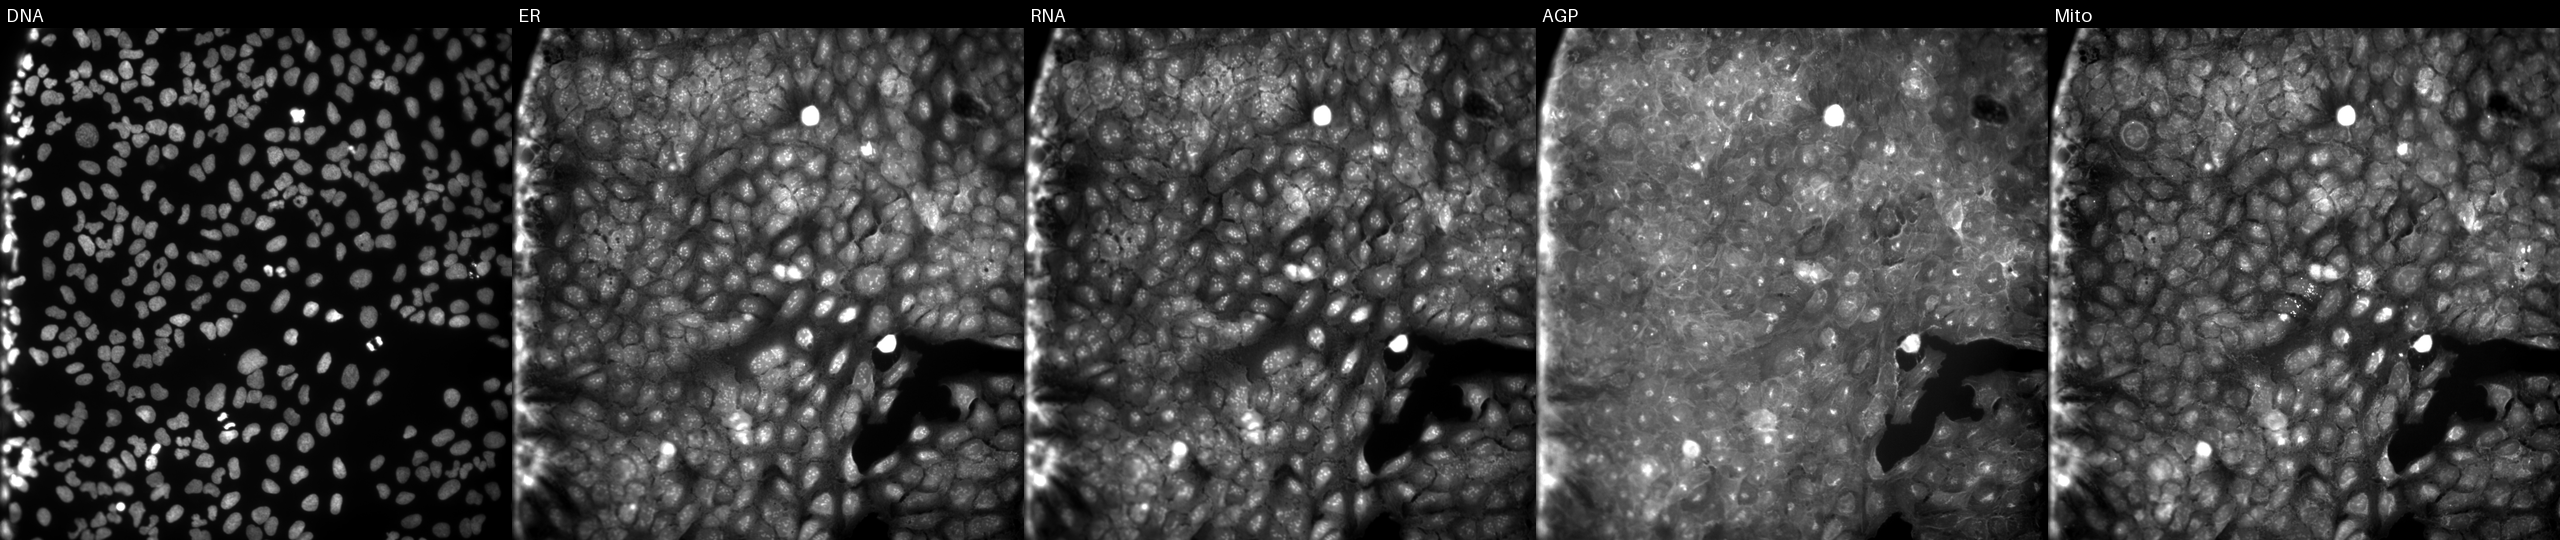
Channels (left→right): Hoechst 33342, concanavalin A, SYTO 14, phalloidin and WGA, MitoTracker. U2OS osteosarcoma cells treated with a small-molecule compound (InChIKey DYVSHYXENTWYCL-UHFFFAOYSA-N) (JUMP id JCP2022_019062). Cell Painting assay, JUMP-CP dataset. Source 9, plate GR00003381, well T06.